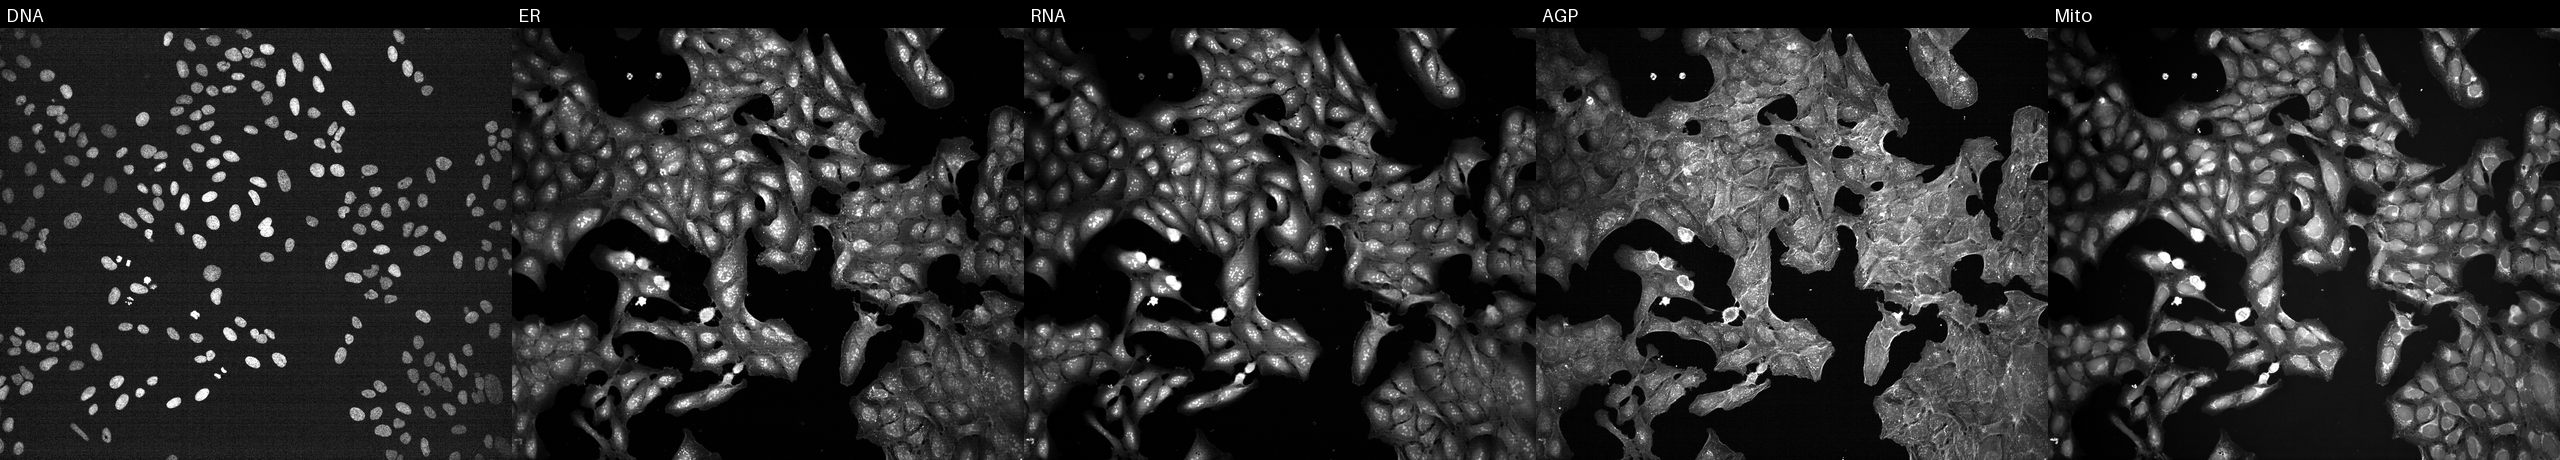
High-content fluorescence microscopy (Cell Painting). Cell line: U2OS. Perturbation: exposed to a small-molecule compound. The five panels, left to right, show Hoechst 33342, concanavalin A, SYTO 14, phalloidin and WGA, MitoTracker. Source 7, plate CP1-SC1-25, well N24.